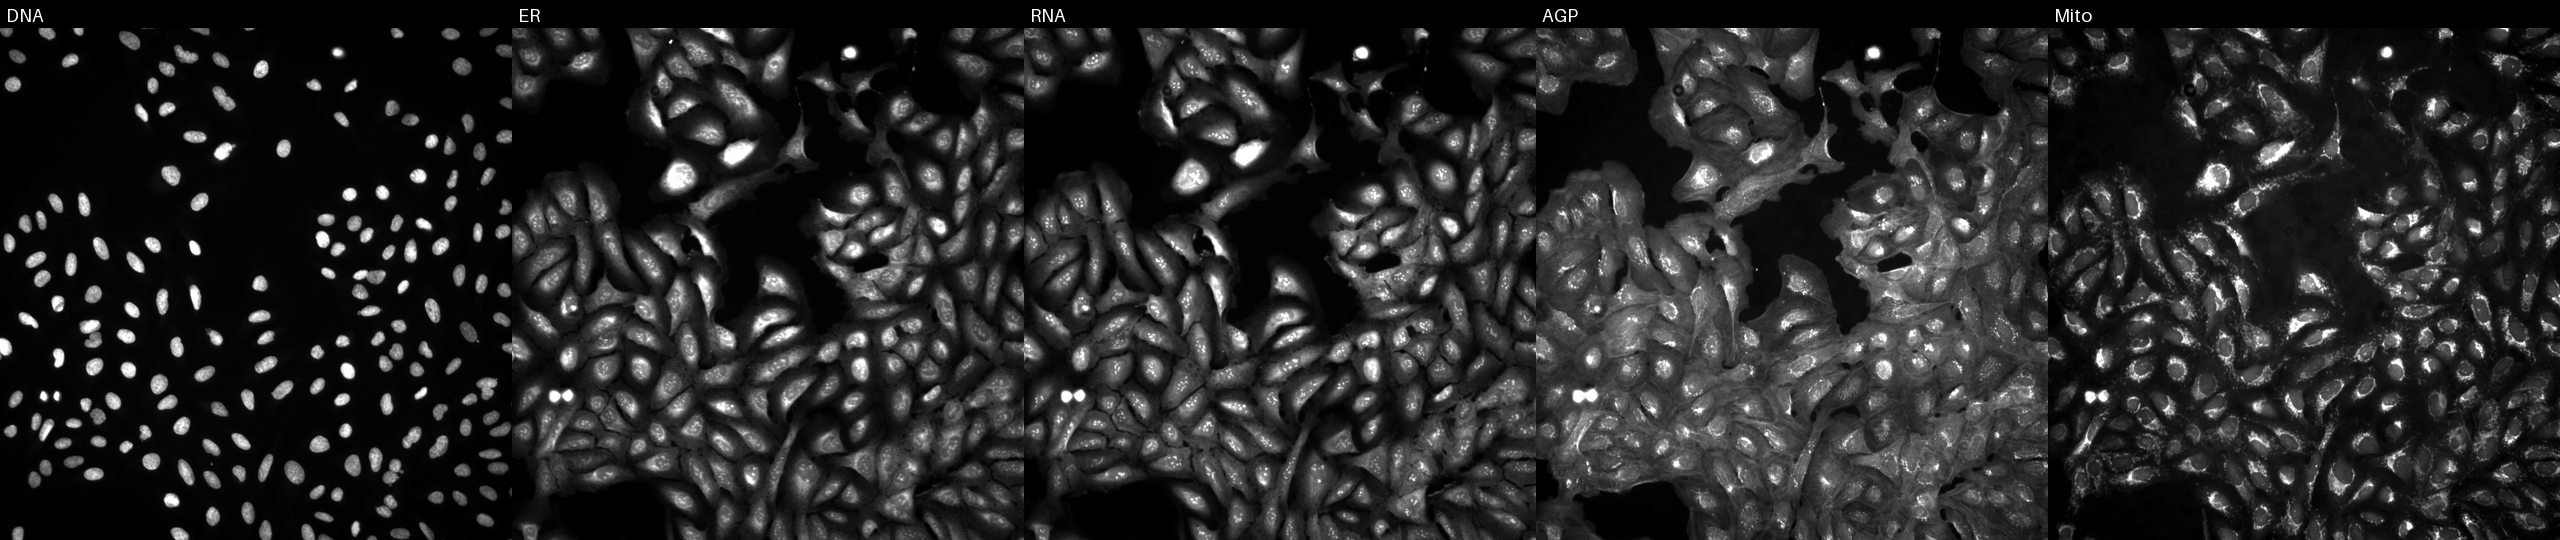
U2OS cells, Cell Painting assay, in an empty control well (no perturbation) (JUMP id JCP2022_999999). Channels (left→right): Hoechst 33342, concanavalin A, SYTO 14, phalloidin and WGA, MitoTracker. Each panel is percentile-stretched 16-bit fluorescence.